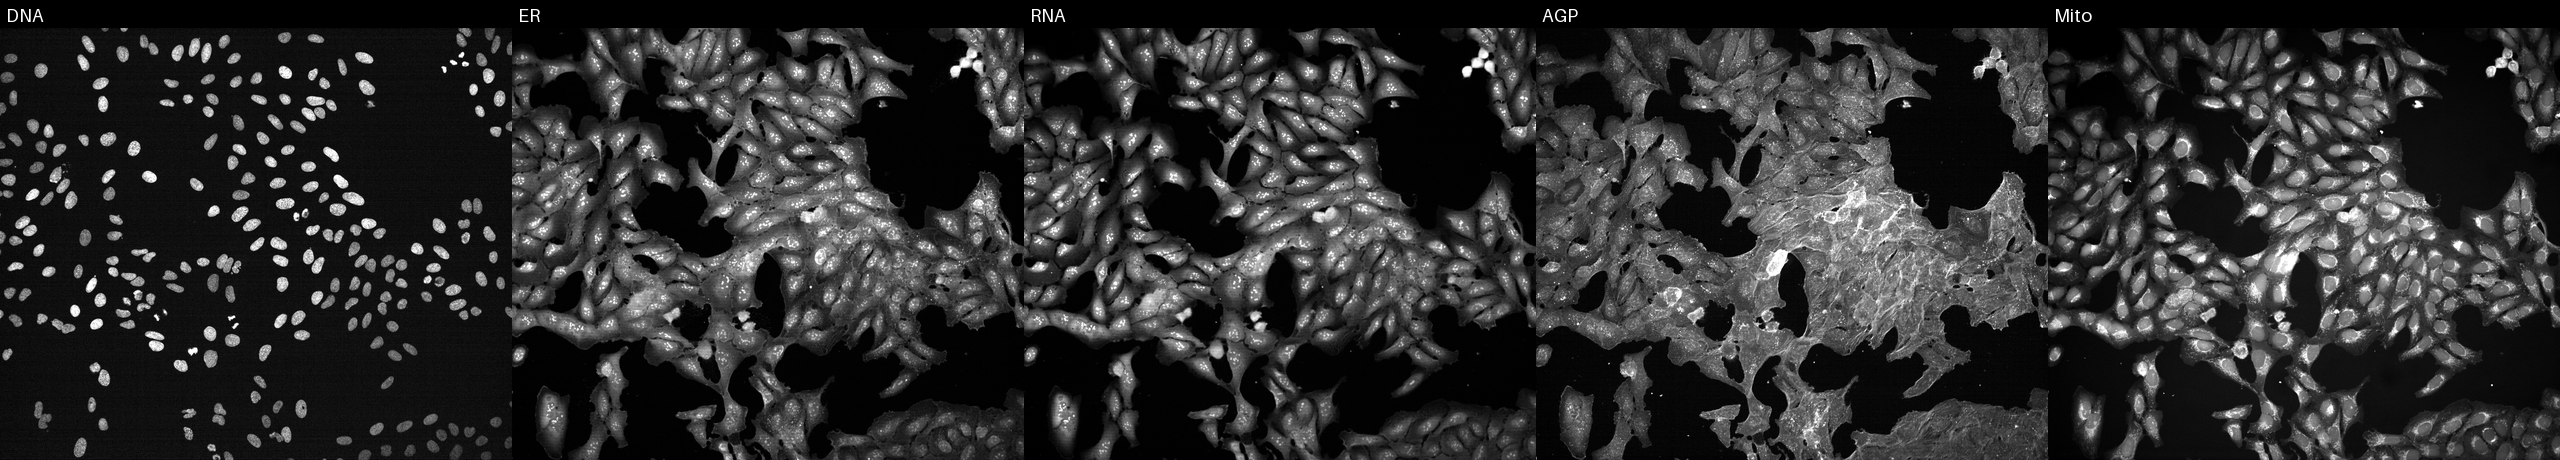
High-content fluorescence microscopy (Cell Painting). Cell line: U2OS. Perturbation: exposed to a small-molecule compound (InChIKey LXANPKRCLVQAOG-UHFFFAOYSA-N) (JUMP id JCP2022_052259). Channels (left→right): DNA, ER, RNA, AGP, and Mito.